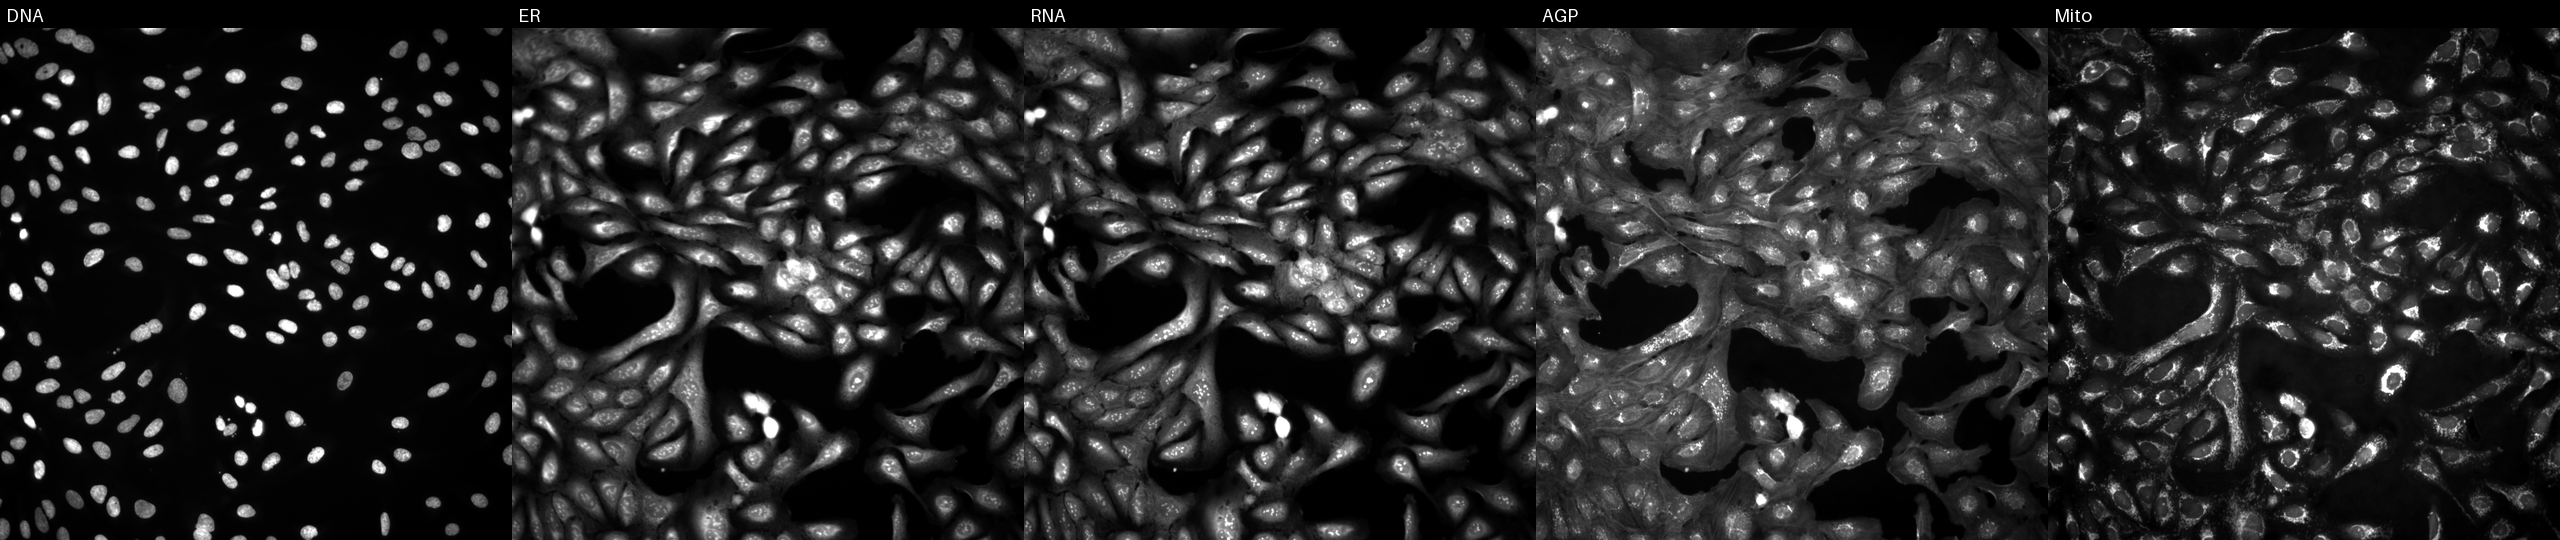
Five-channel Cell Painting image of U2OS cells untreated (empty-well control). The five panels, left to right, show DNA, ER, RNA, AGP, and Mito. Source 4, plate BR00124793, well J03.